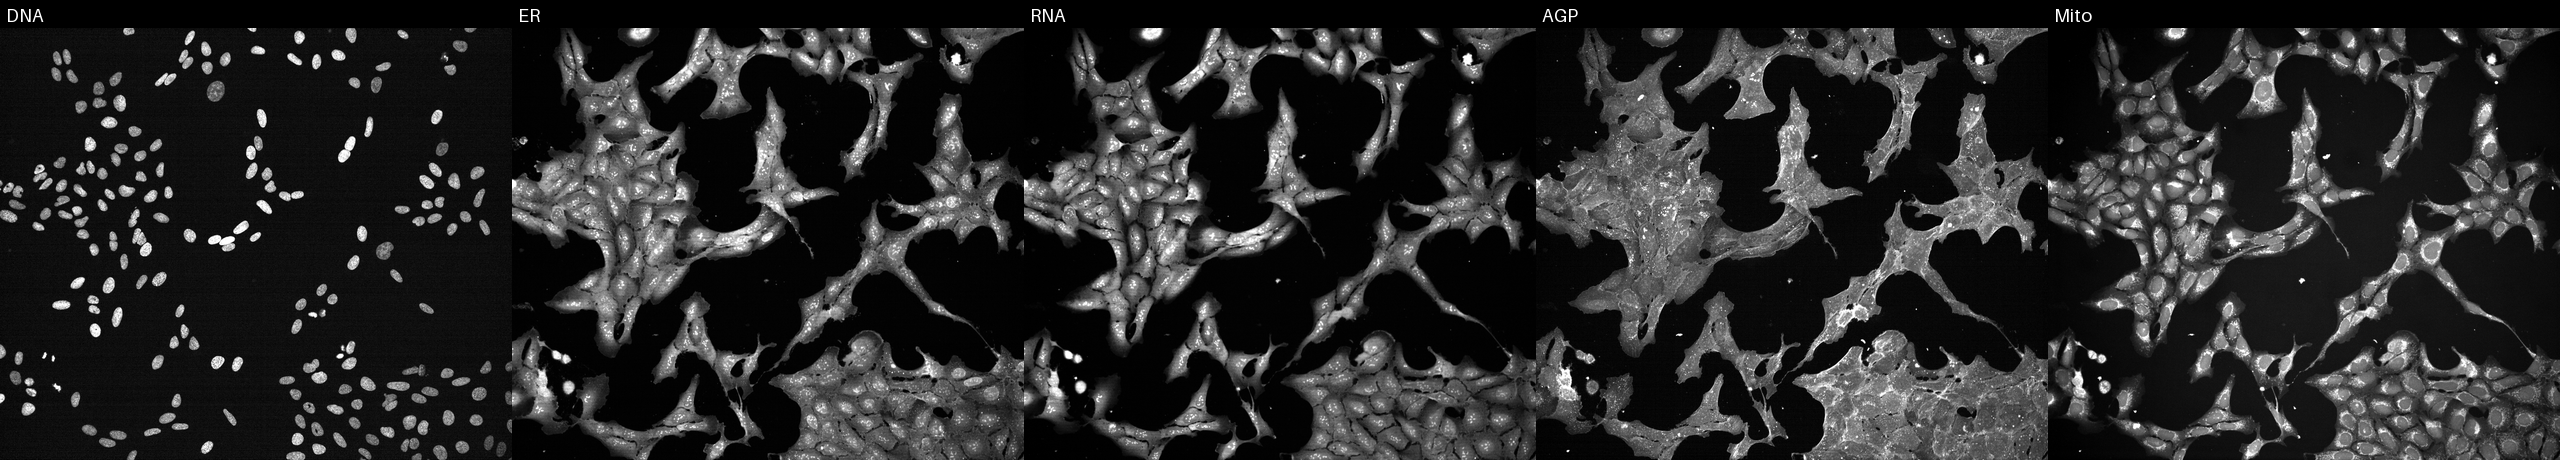
High-content fluorescence microscopy (Cell Painting). Cell line: U2OS. Perturbation: treated with a small-molecule compound. Channels (left→right): Hoechst 33342, concanavalin A, SYTO 14, phalloidin and WGA, MitoTracker.